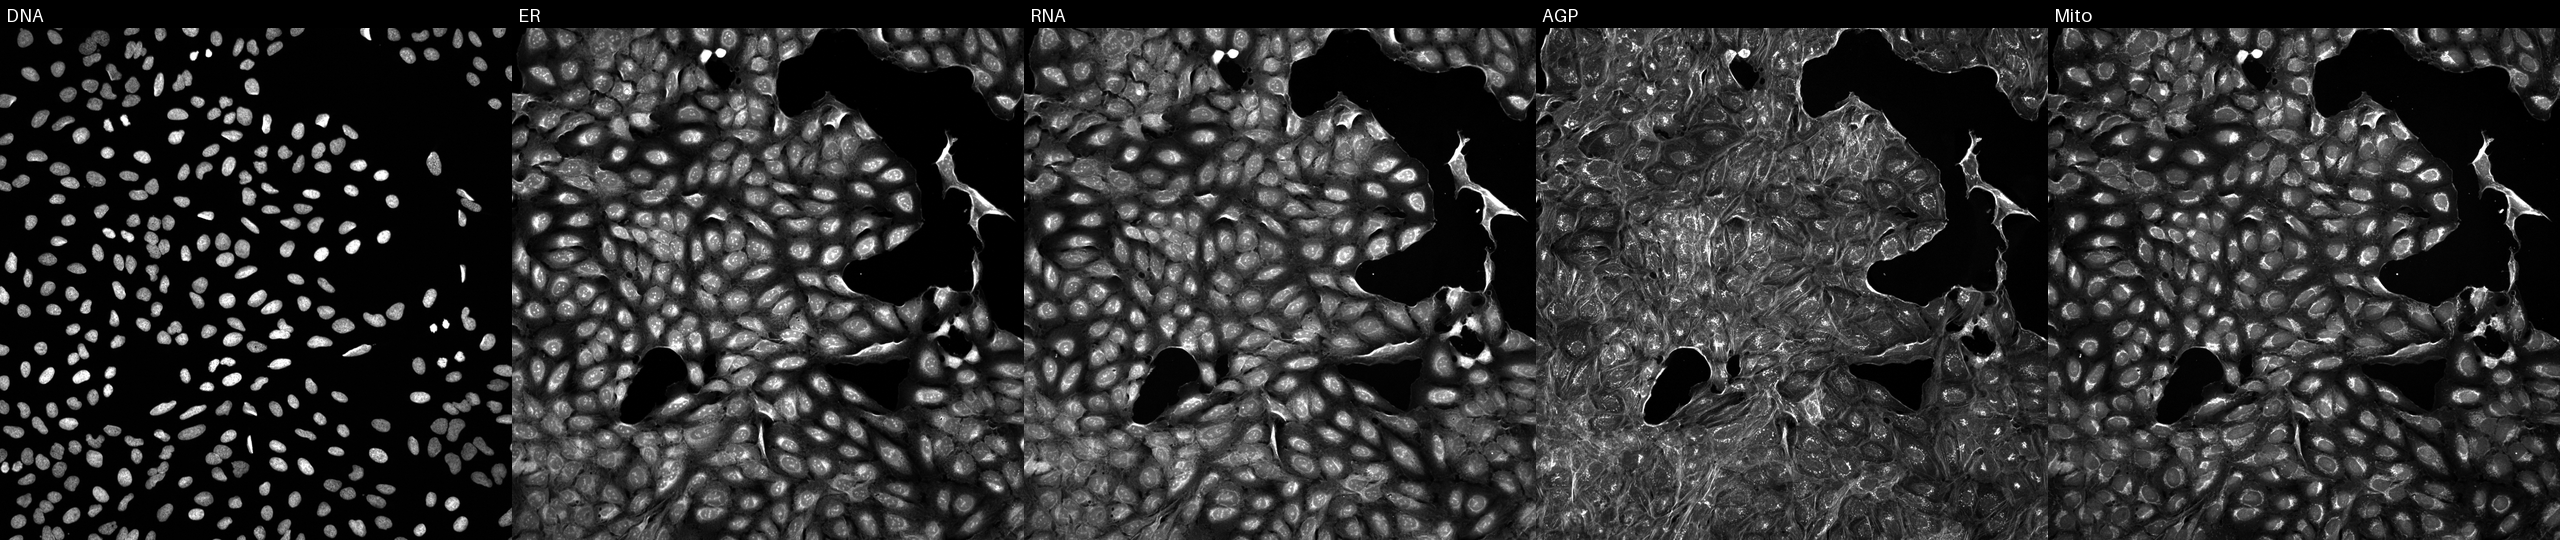
From left to right: DNA, ER, RNA, AGP, and Mito. U2OS osteosarcoma cells exposed to a small-molecule compound (InChIKey MYBZAJSNHOSMRC-UHFFFAOYSA-N). Cell Painting assay, JUMP-CP dataset. Source 5, plate APTJUM106, well N04.